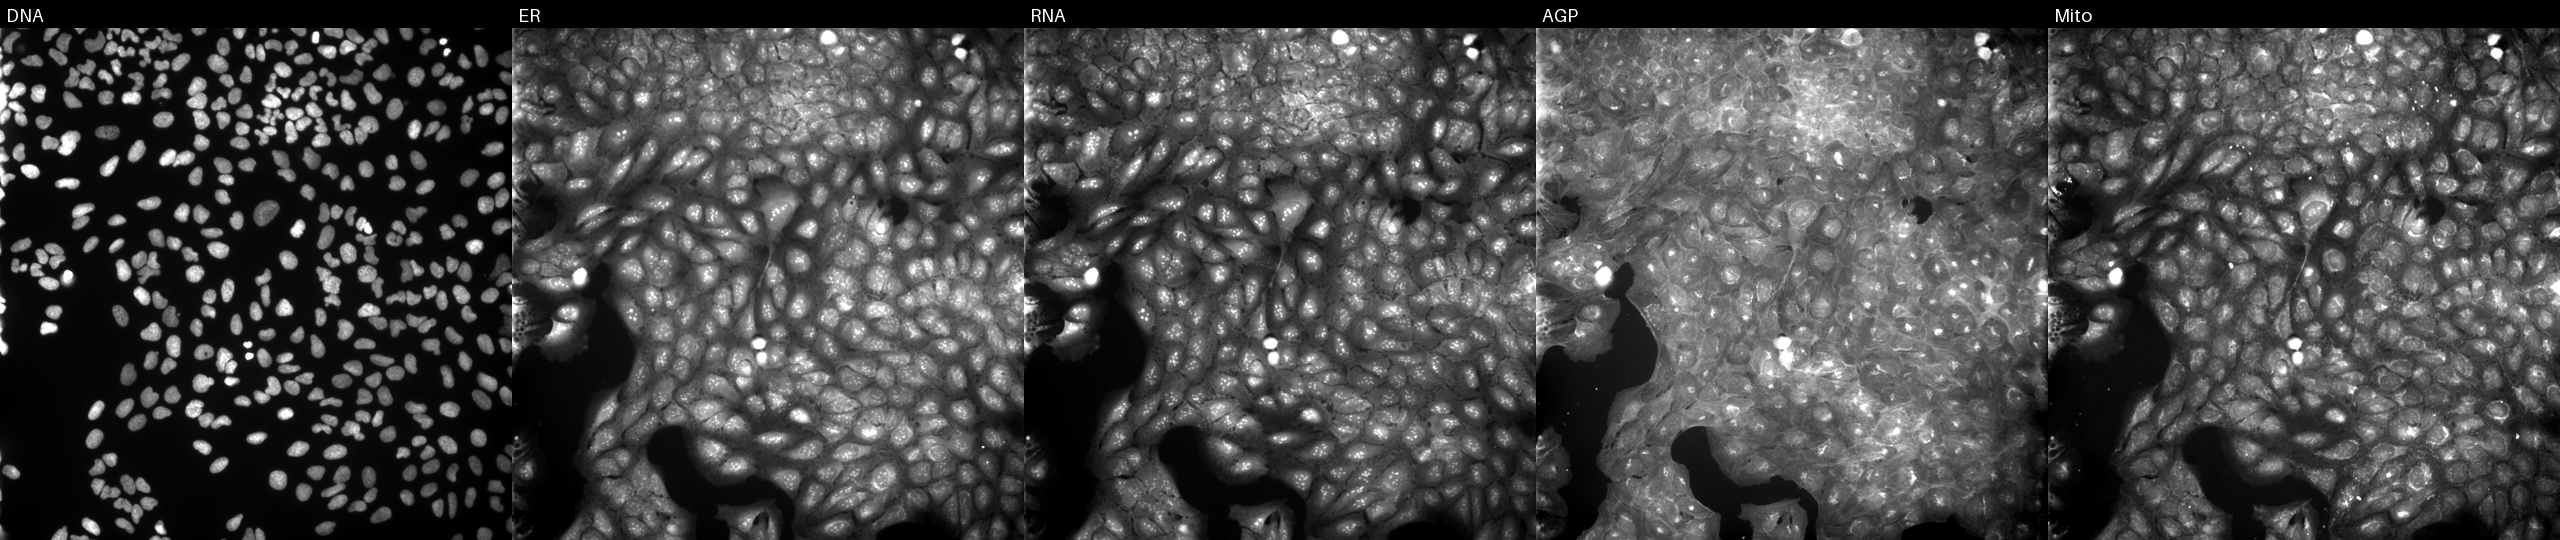
Five-channel Cell Painting image of U2OS cells treated with a small-molecule compound (InChIKey PFUCNMYKIVKBEV-UHFFFAOYSA-N). The five panels, left to right, show Hoechst 33342, concanavalin A, SYTO 14, phalloidin and WGA, MitoTracker.